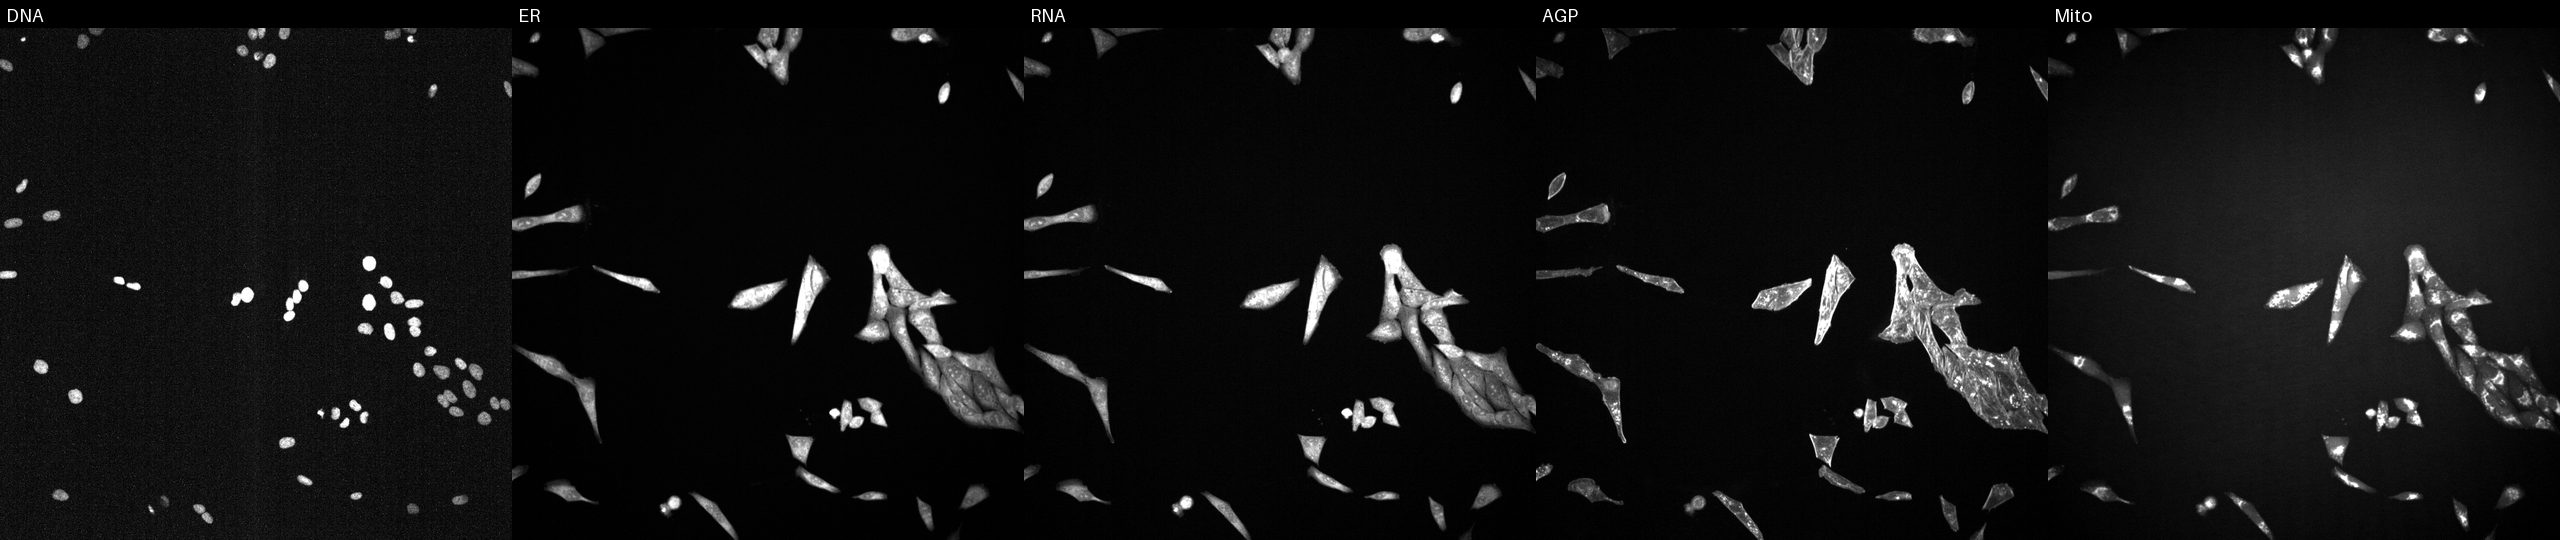
Channels (left→right): Hoechst 33342, concanavalin A, SYTO 14, phalloidin and WGA, MitoTracker. U2OS osteosarcoma cells perturbed with a small-molecule compound. Cell Painting assay, JUMP-CP dataset. Source 2, plate 1053599503, well E20.